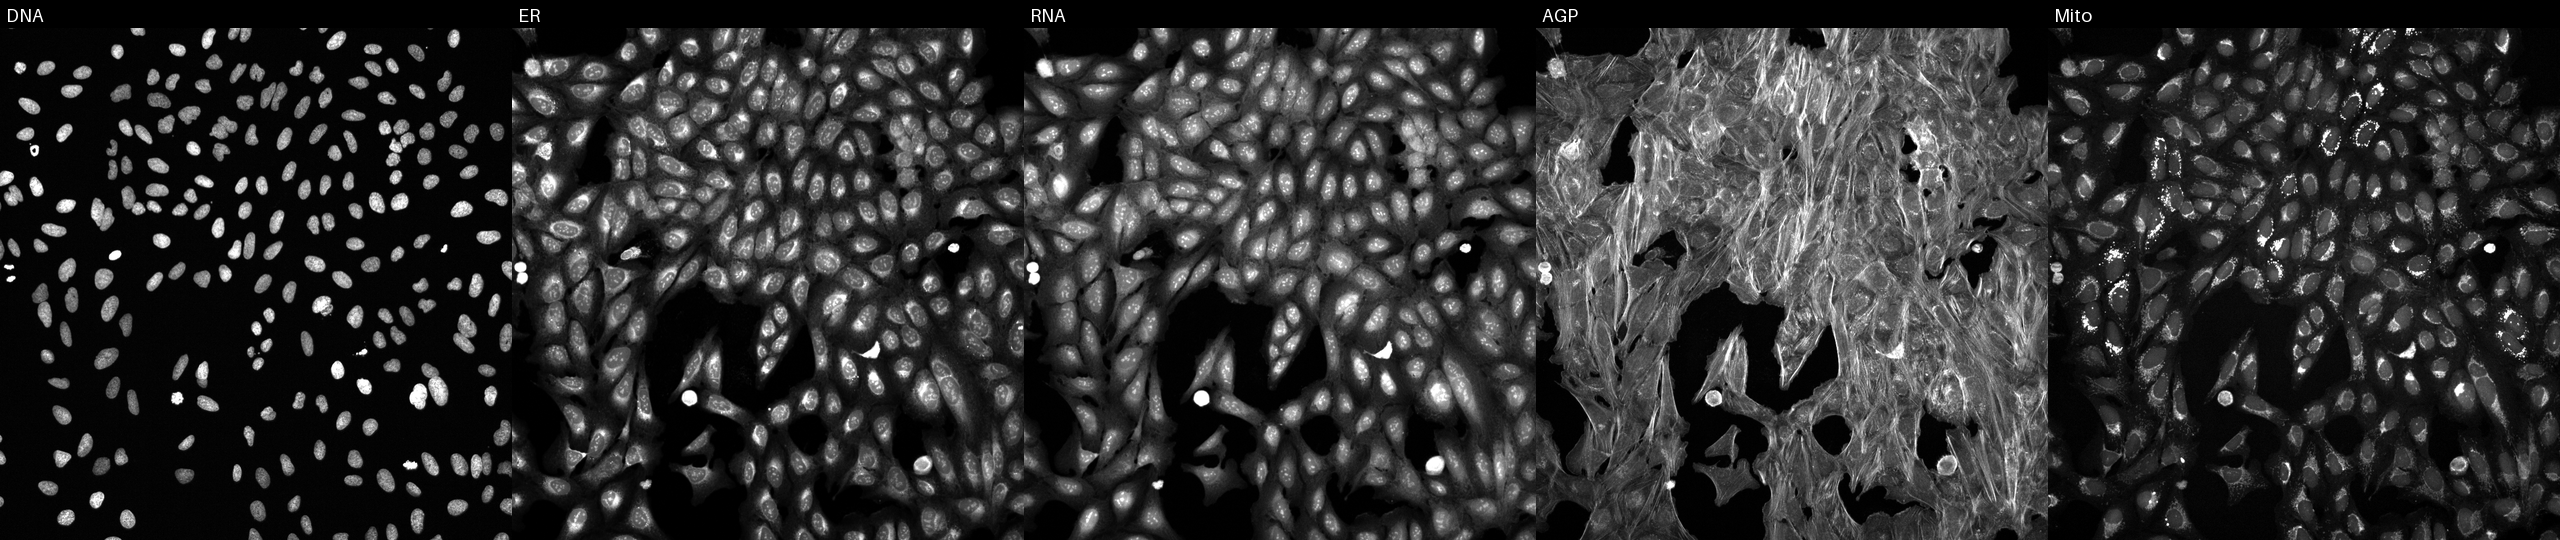
This image strip shows the five Cell Painting channels for a single field of U2OS cells exposed to a small-molecule compound (InChIKey RXHRZTYXGZANNS-UHFFFAOYSA-N) (JUMP id JCP2022_081334). The five panels, left to right, show Hoechst 33342, concanavalin A, SYTO 14, phalloidin and WGA, MitoTracker.